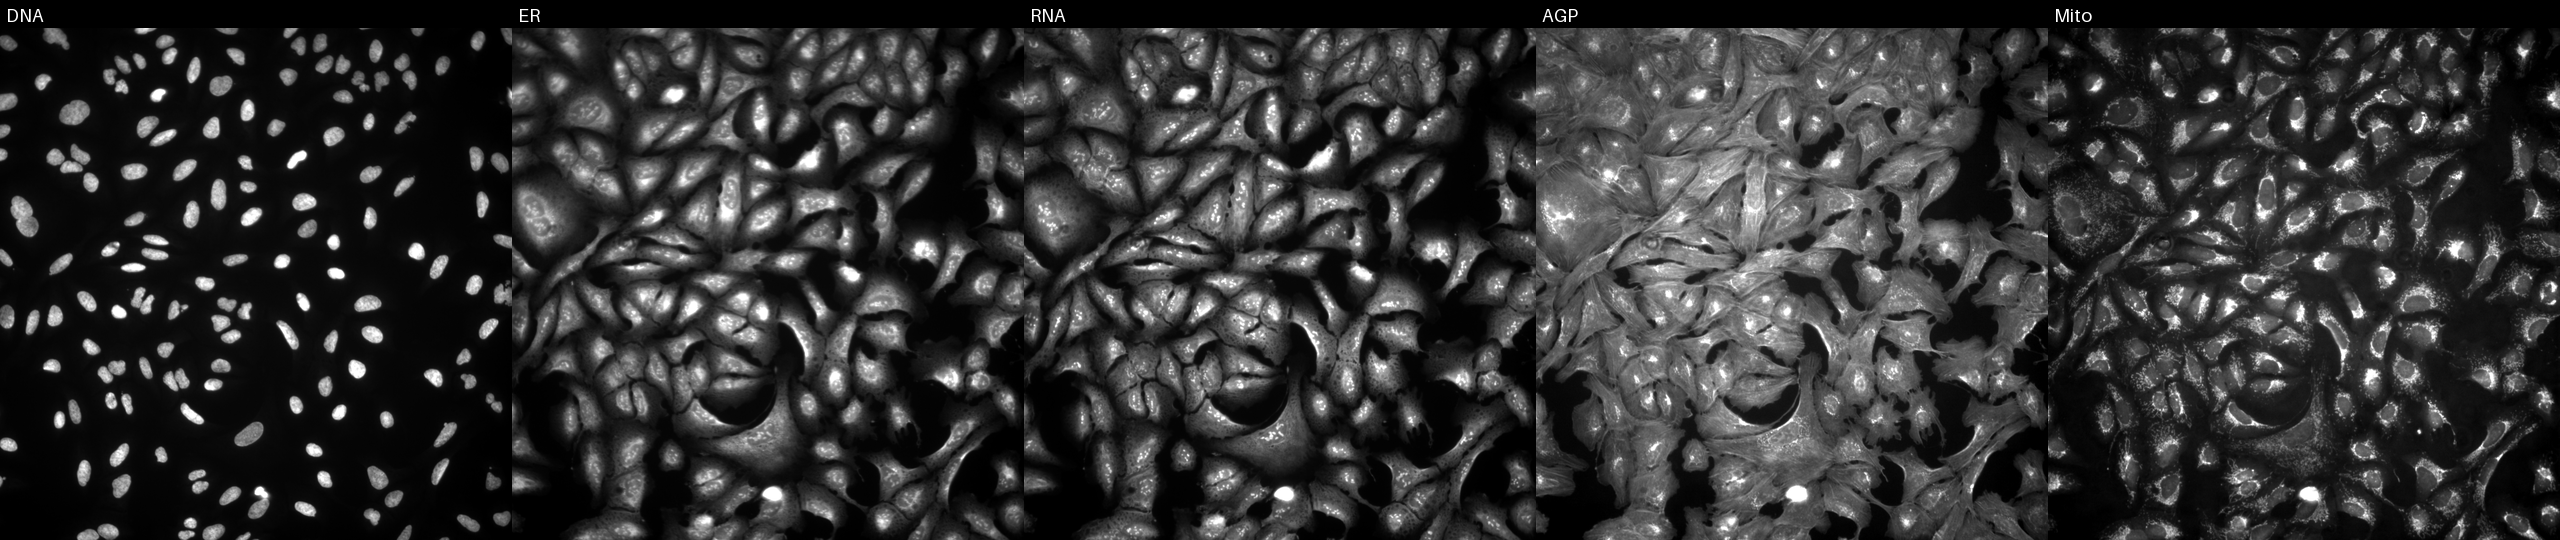
U2OS cells, Cell Painting assay, transduced with an ORF construct for GM2A (JUMP id JCP2022_905879). Panels show, left to right, Hoechst 33342, concanavalin A, SYTO 14, phalloidin and WGA, MitoTracker. Each panel is percentile-stretched 16-bit fluorescence. Source 4, plate BR00123509, well B06.